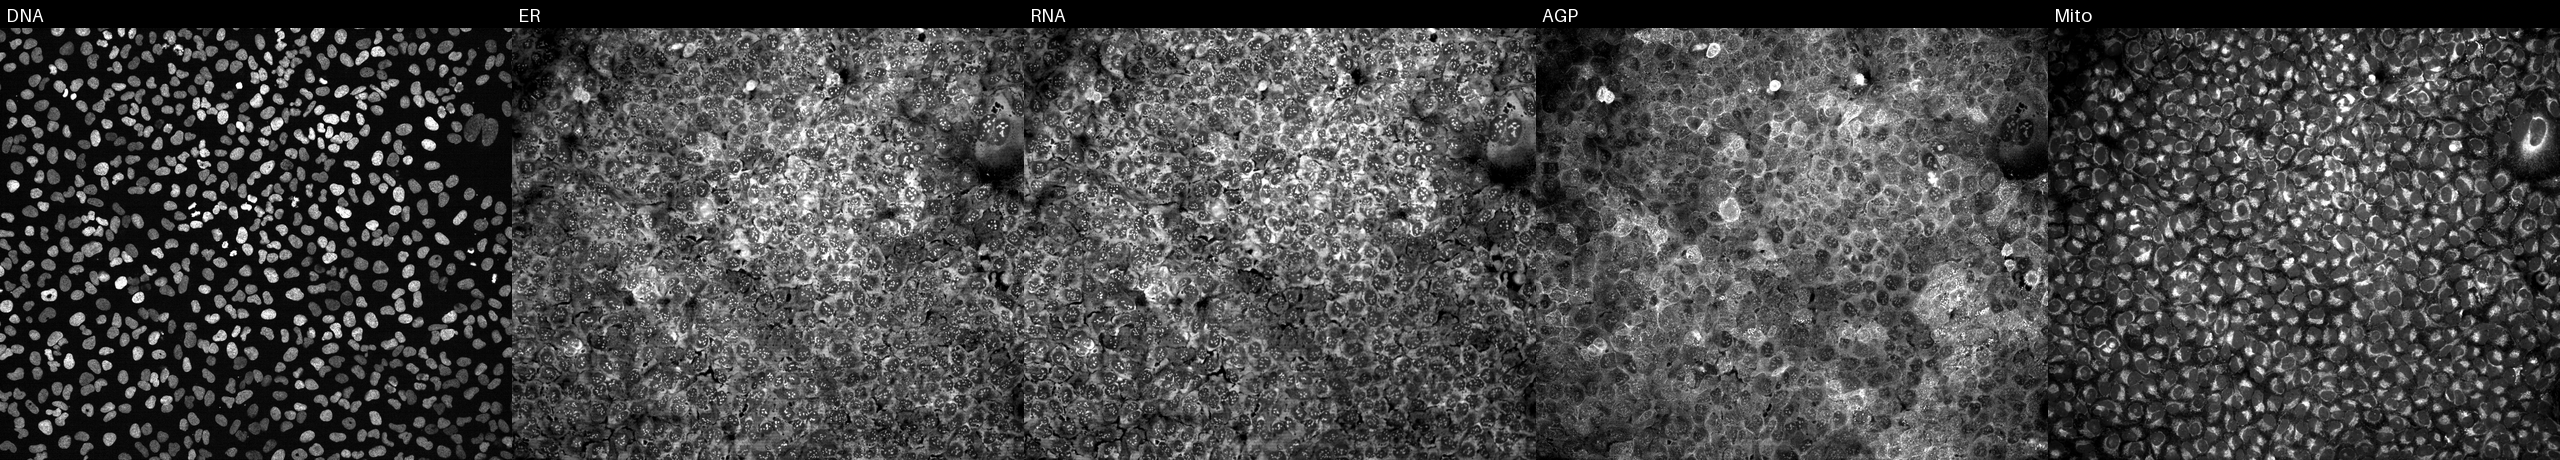
U2OS cells, Cell Painting assay, exposed to the positive-control compound aloxistatin (JUMP id JCP2022_085227). From left to right: DNA, ER, RNA, AGP, and Mito. Each panel is percentile-stretched 16-bit fluorescence. Source 13, plate CP-CC9-R4-04, well M24.